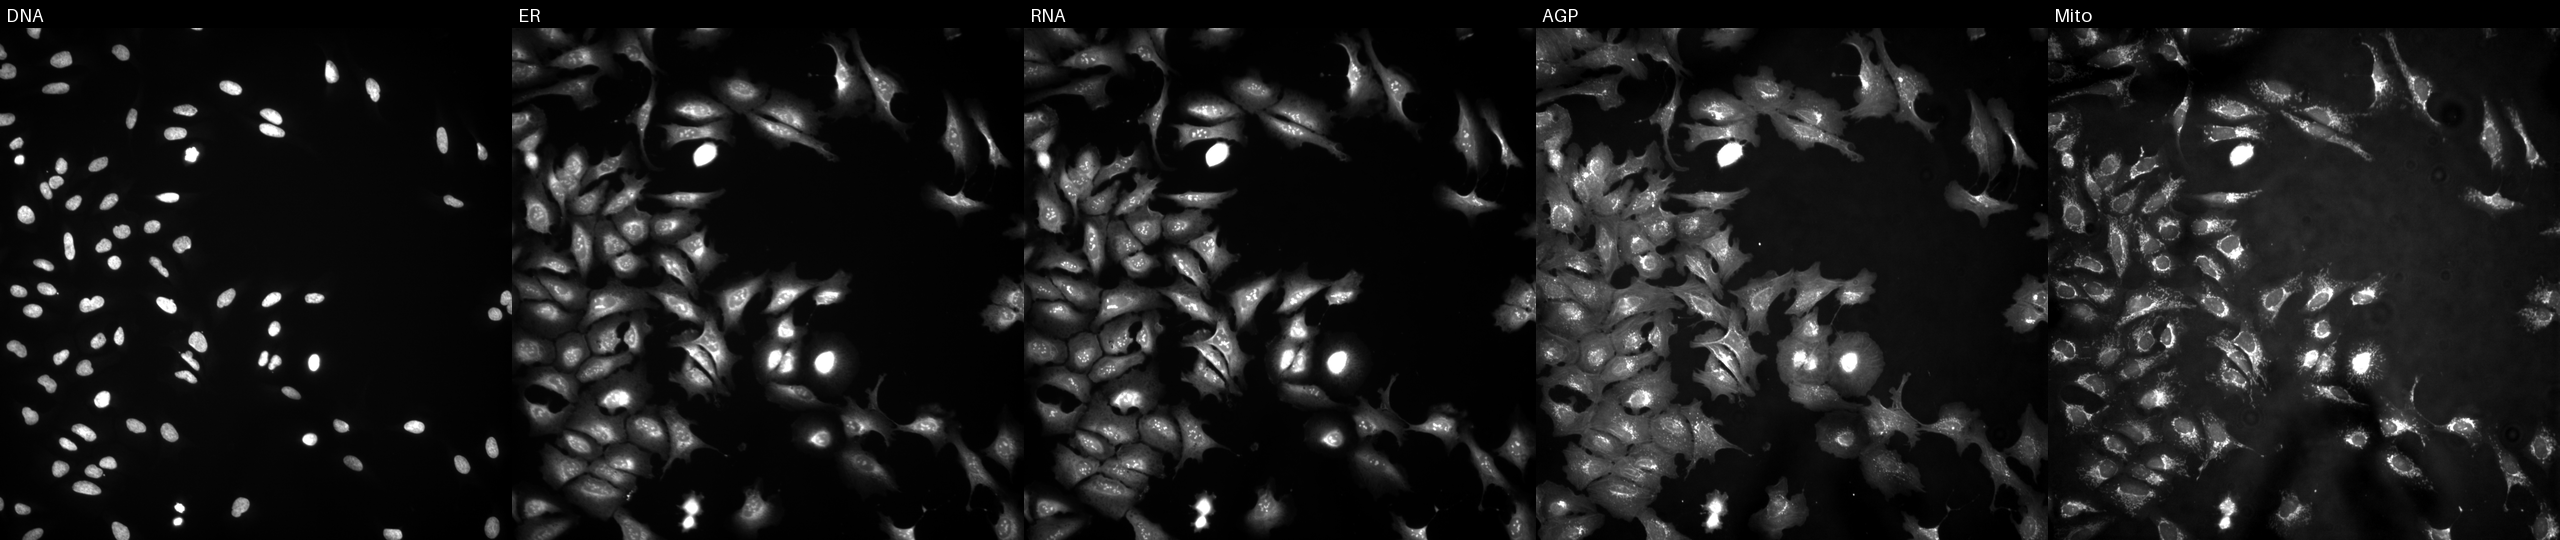
From left to right: DNA, ER, RNA, AGP, and Mito. U2OS osteosarcoma cells overexpressing TMC6 via ORF transduction (JUMP id JCP2022_910835). Cell Painting assay, JUMP-CP dataset.